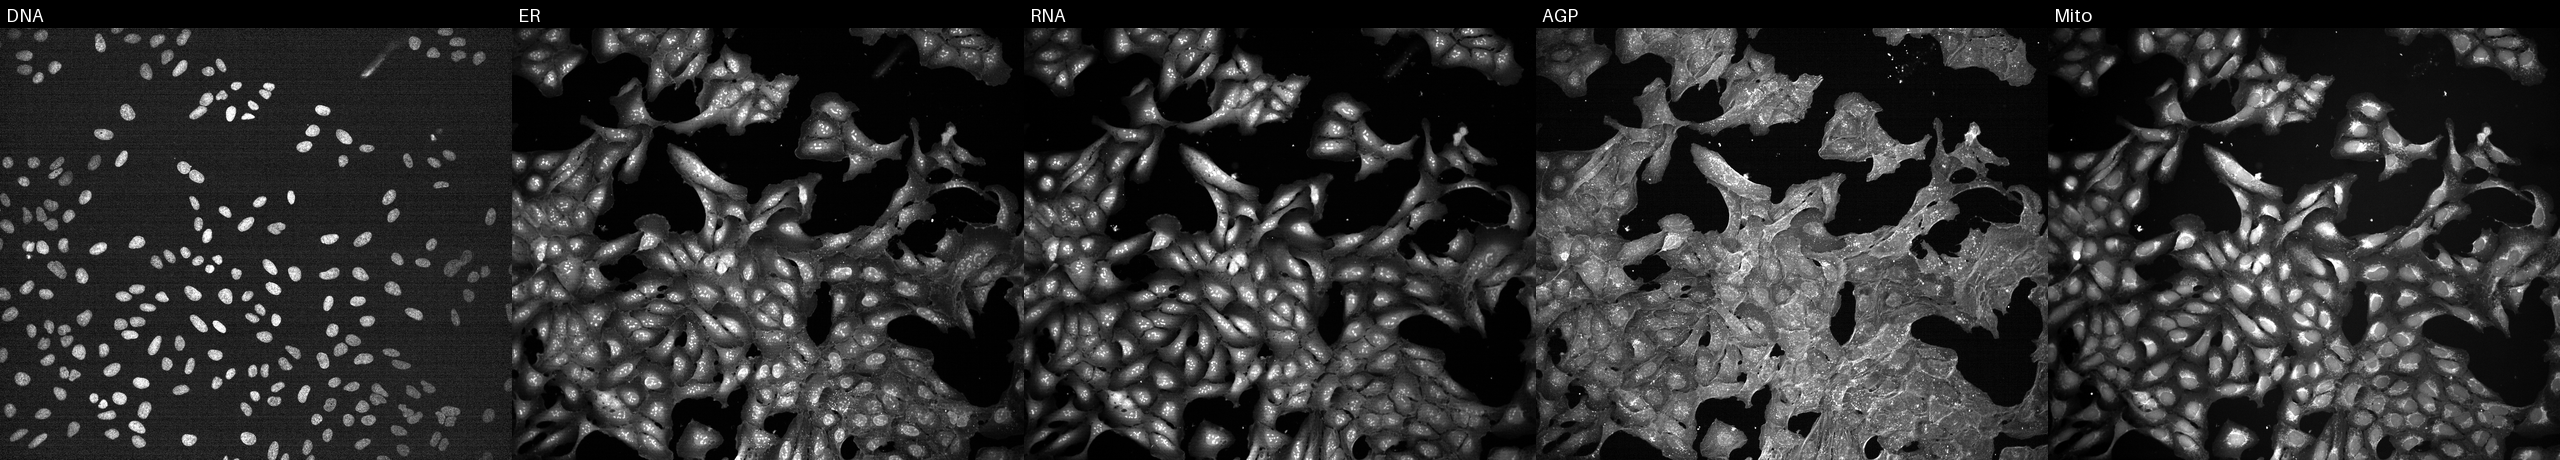
This image strip shows the five Cell Painting channels for a single field of U2OS cells exposed to a small-molecule compound. From left to right: Hoechst 33342, concanavalin A, SYTO 14, phalloidin and WGA, MitoTracker.